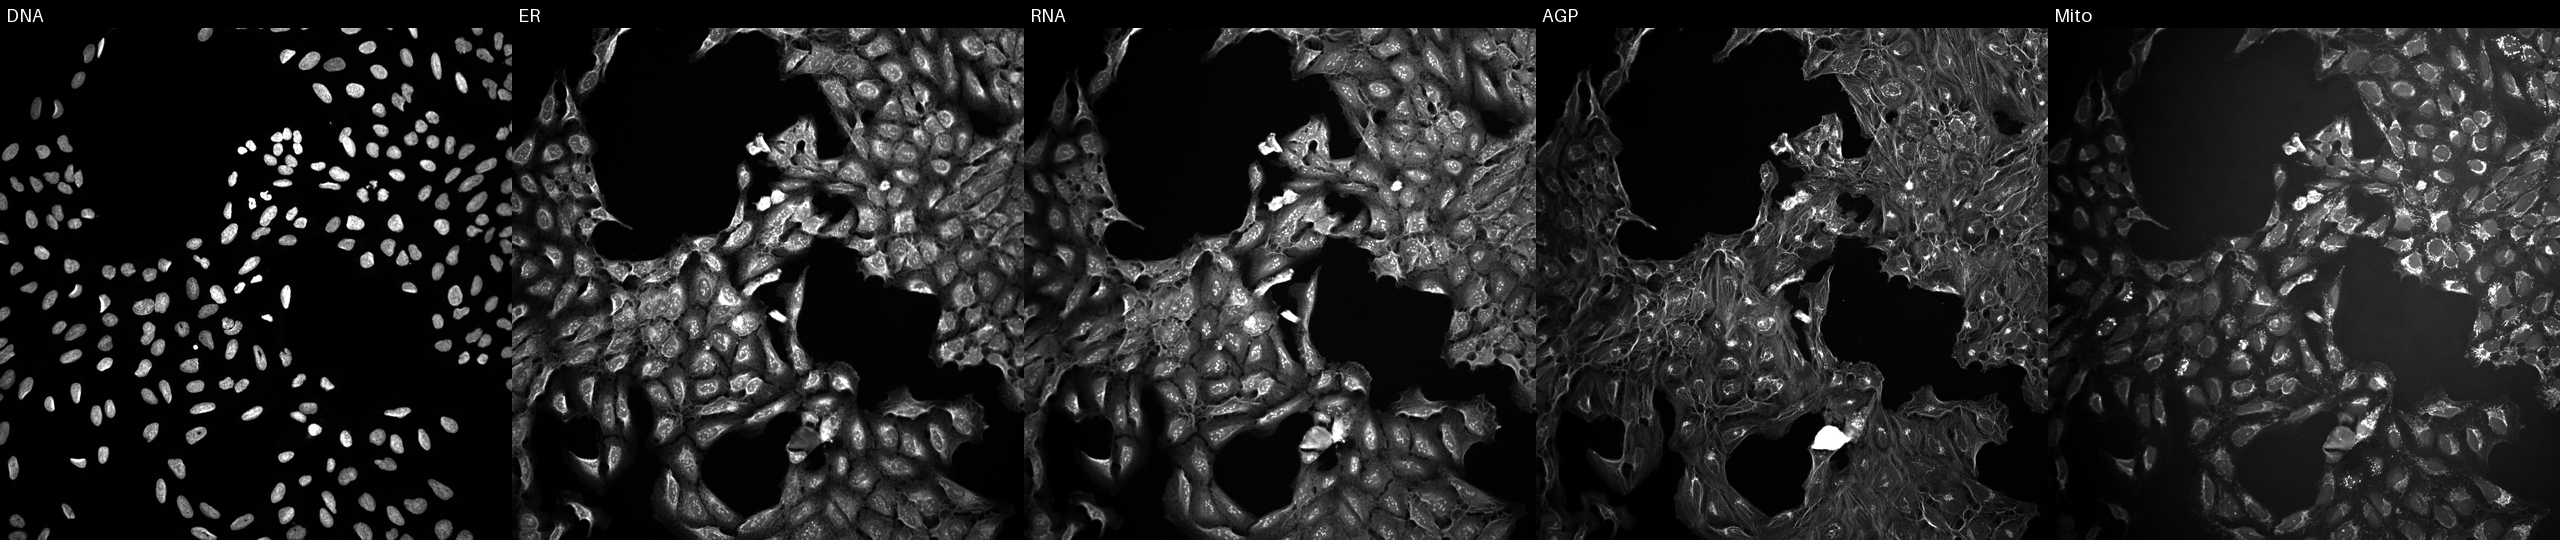
Panels show, left to right, DNA, ER, RNA, AGP, and Mito. U2OS osteosarcoma cells treated with DMSO vehicle only (negative control) (JUMP id JCP2022_033924). Cell Painting assay, JUMP-CP dataset. Source 10, plate Dest210531-152324, well N23.